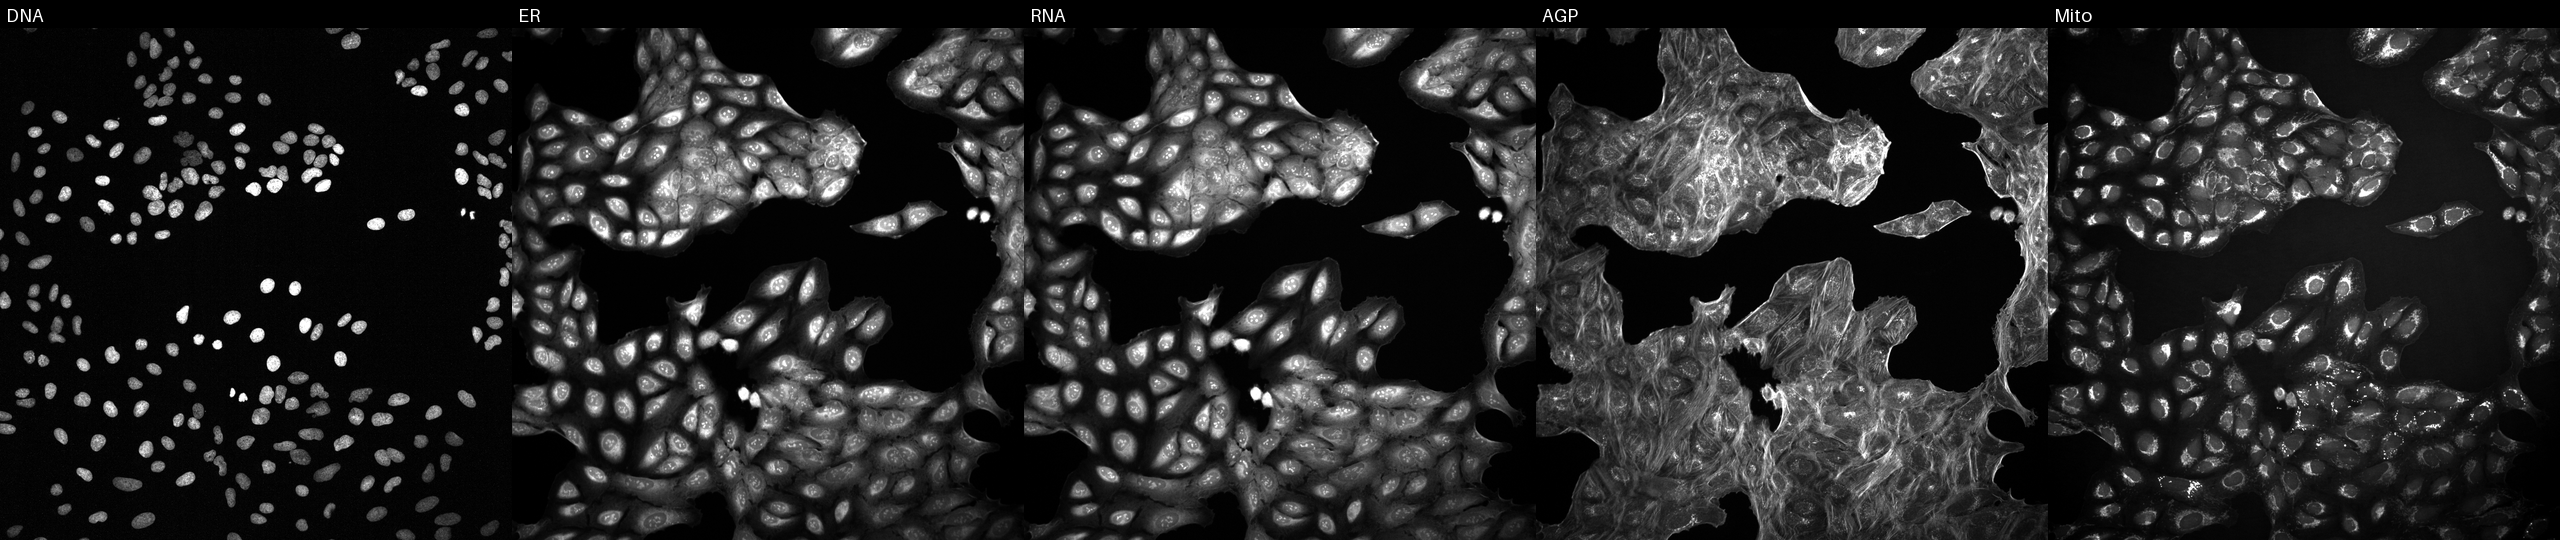
The five panels, left to right, show DNA, ER, RNA, AGP, and Mito. U2OS osteosarcoma cells with an unidentified perturbation (not annotated in JUMP metadata). Cell Painting assay, JUMP-CP dataset.